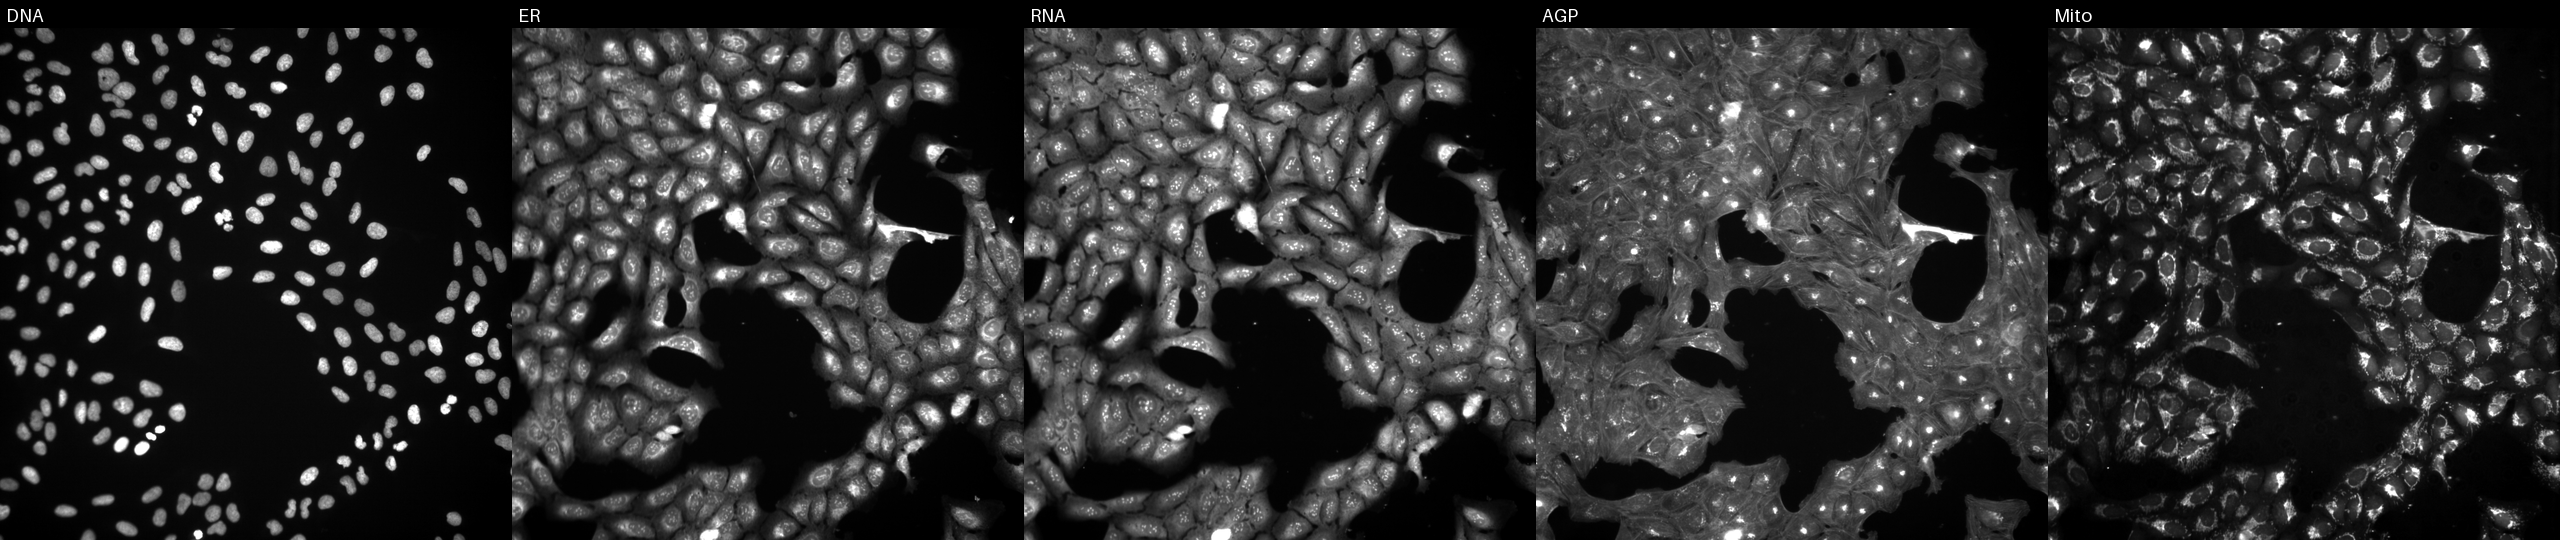
High-content fluorescence microscopy (Cell Painting). Cell line: U2OS. Perturbation: exposed to DMSO alone as a negative control (JUMP id JCP2022_033924). From left to right: DNA (nuclei); ER (endoplasmic reticulum); RNA (nucleoli and cytoplasmic RNA); AGP (actin cytoskeleton, Golgi, and plasma membrane); Mito (mitochondria). Source 3, plate JCPQC052, well N01.